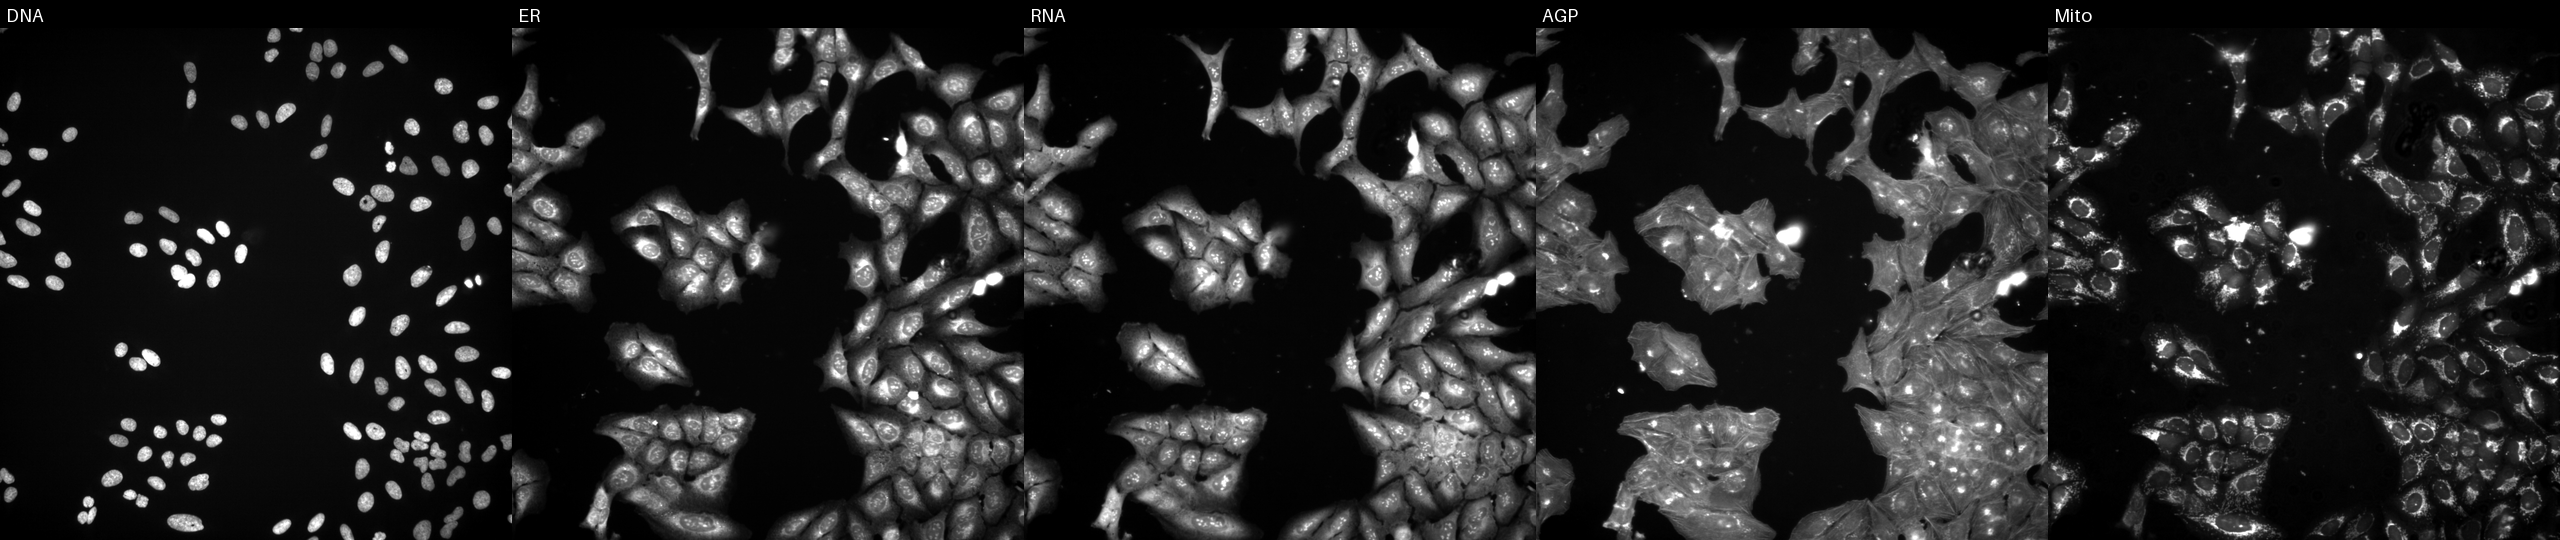
This image strip shows the five Cell Painting channels for a single field of U2OS cells treated with a small-molecule compound (JUMP id JCP2022_049868). From left to right: DNA (nuclei); ER (endoplasmic reticulum); RNA (nucleoli and cytoplasmic RNA); AGP (actin cytoskeleton, Golgi, and plasma membrane); Mito (mitochondria).